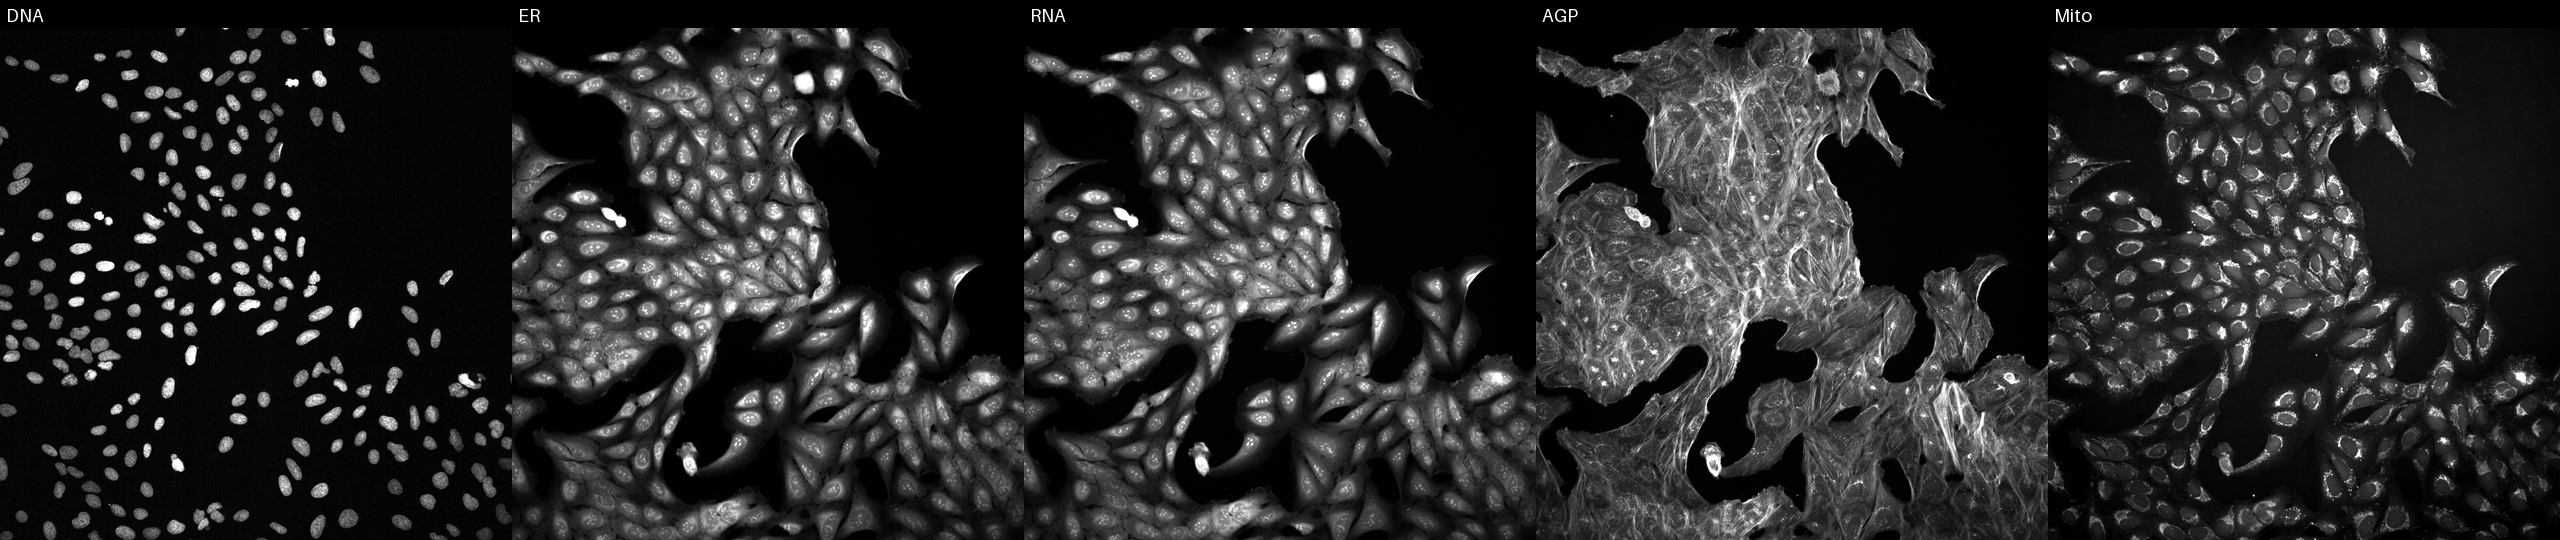
Five-channel Cell Painting image of U2OS cells treated with DMSO vehicle only (negative control) (JUMP id JCP2022_033924). Channels (left→right): DNA (nuclei); ER (endoplasmic reticulum); RNA (nucleoli and cytoplasmic RNA); AGP (actin cytoskeleton, Golgi, and plasma membrane); Mito (mitochondria).